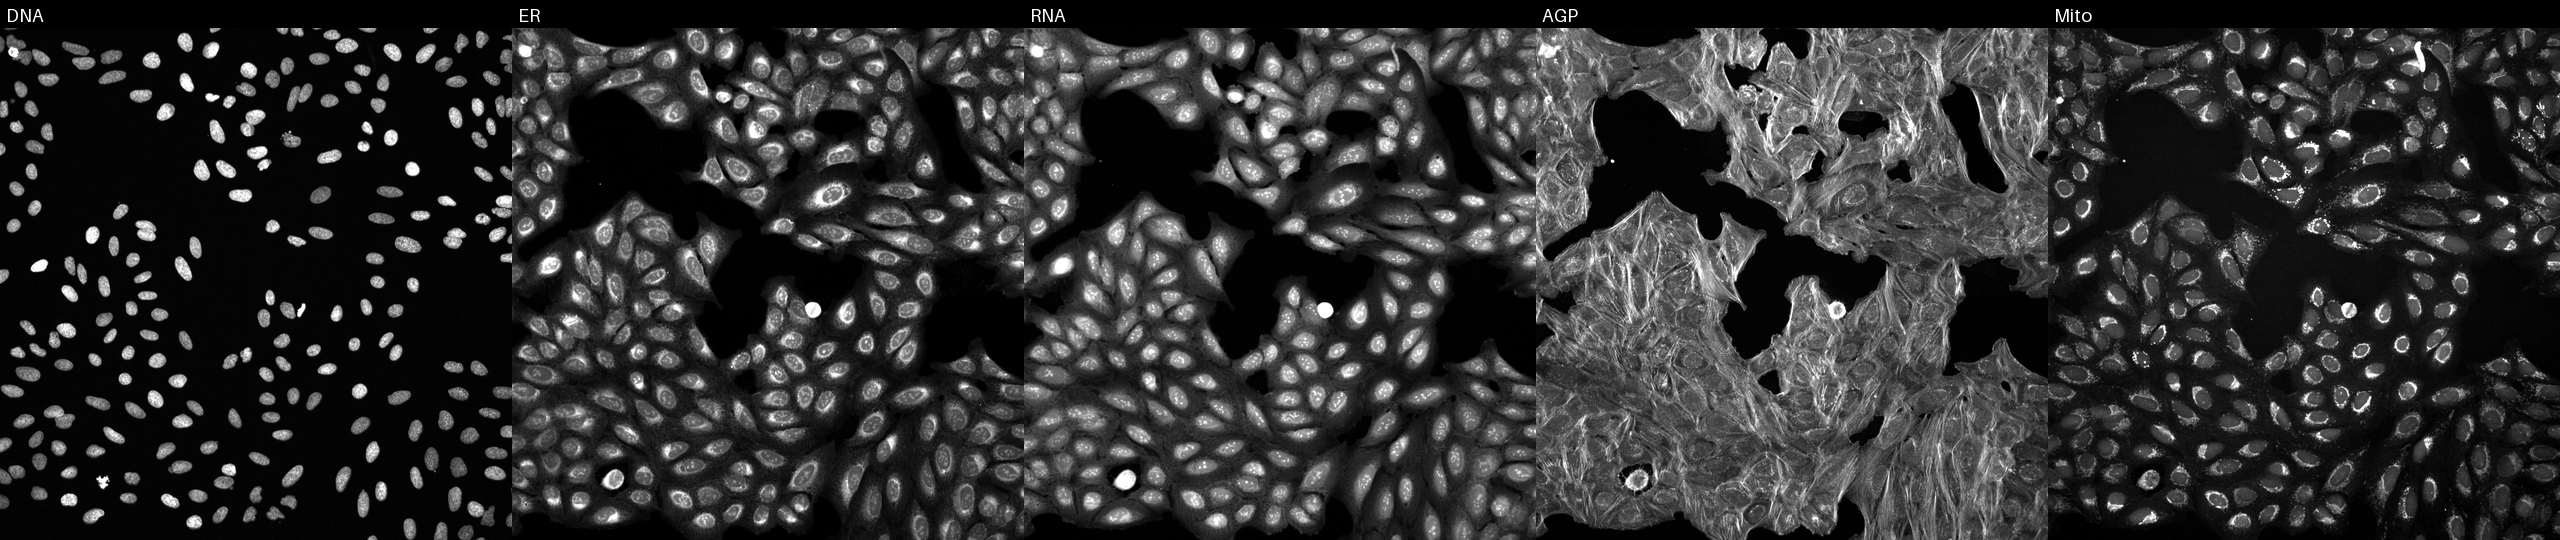
Five-channel Cell Painting image of U2OS cells treated with a small-molecule compound (InChIKey MVFVQPJTMLMEOC-UHFFFAOYSA-N). From left to right: DNA, ER, RNA, AGP, and Mito. Source 6, plate 110000293083, well G09.